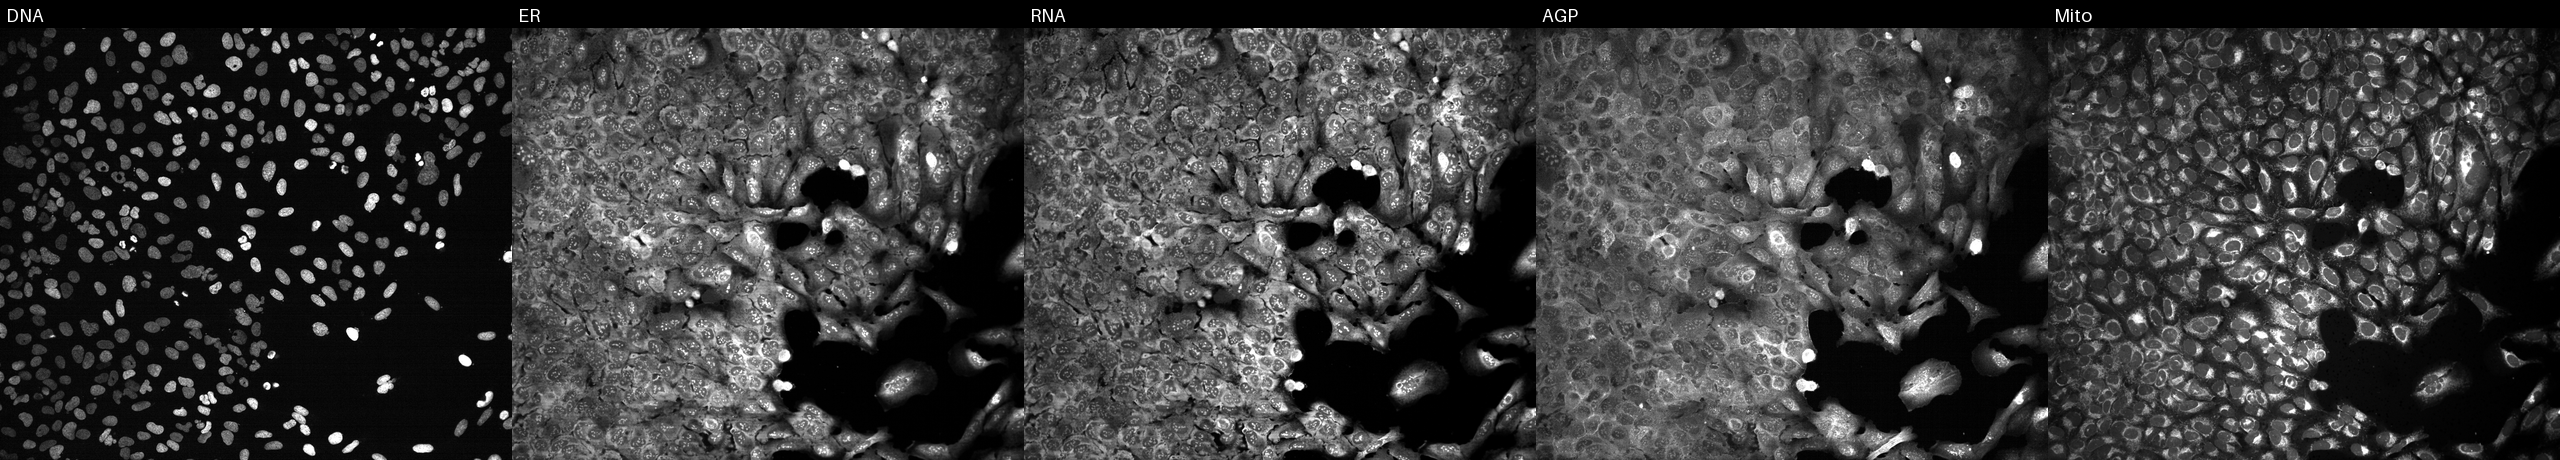
High-content fluorescence microscopy (Cell Painting). Cell line: U2OS. Perturbation: with PPCS knocked out by CRISPR (JUMP id JCP2022_805402). Channels (left→right): DNA, ER, RNA, AGP, and Mito. Source 13, plate CP-CC9-R4-03, well E04.